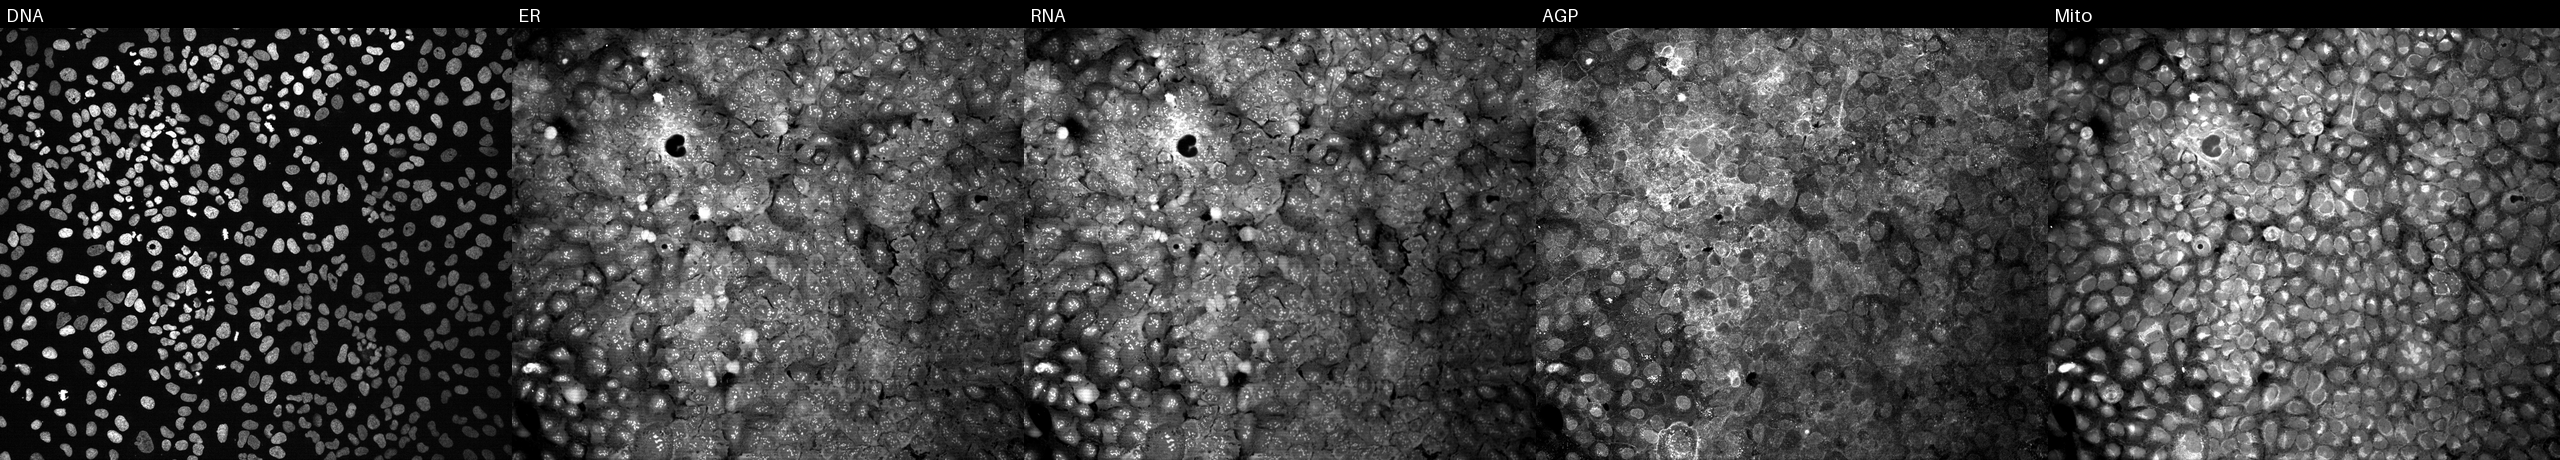
From left to right: Hoechst 33342, concanavalin A, SYTO 14, phalloidin and WGA, MitoTracker. U2OS osteosarcoma cells following CRISPR knockout of BPI. Cell Painting assay, JUMP-CP dataset.